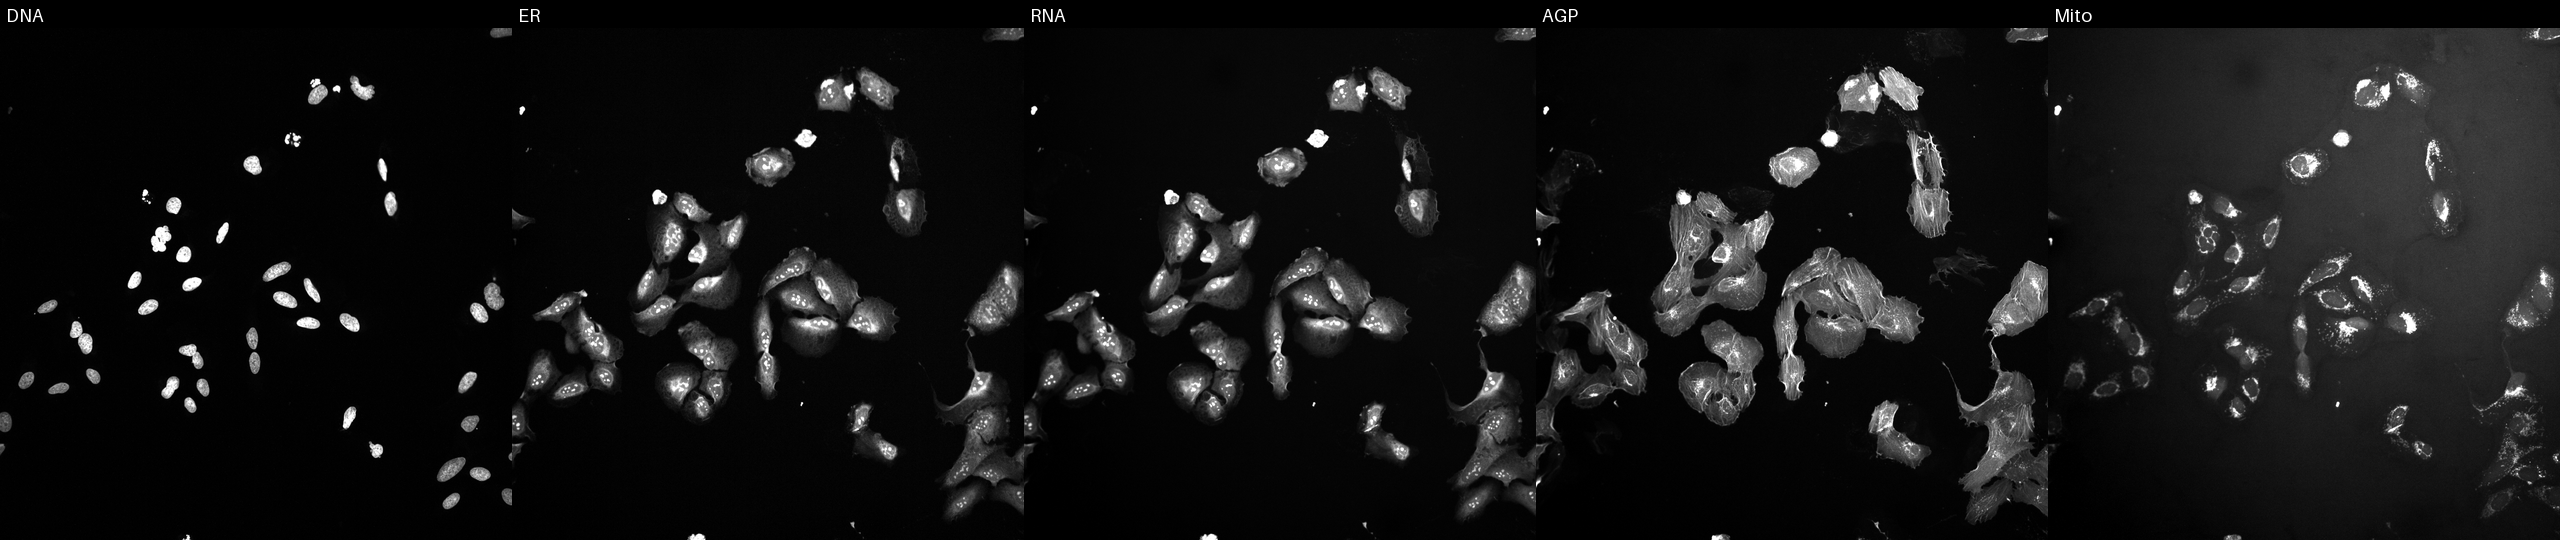
High-content fluorescence microscopy (Cell Painting). Cell line: U2OS. Perturbation: treated with TC-S-7004 (positive-control compound). From left to right: Hoechst 33342, concanavalin A, SYTO 14, phalloidin and WGA, MitoTracker.